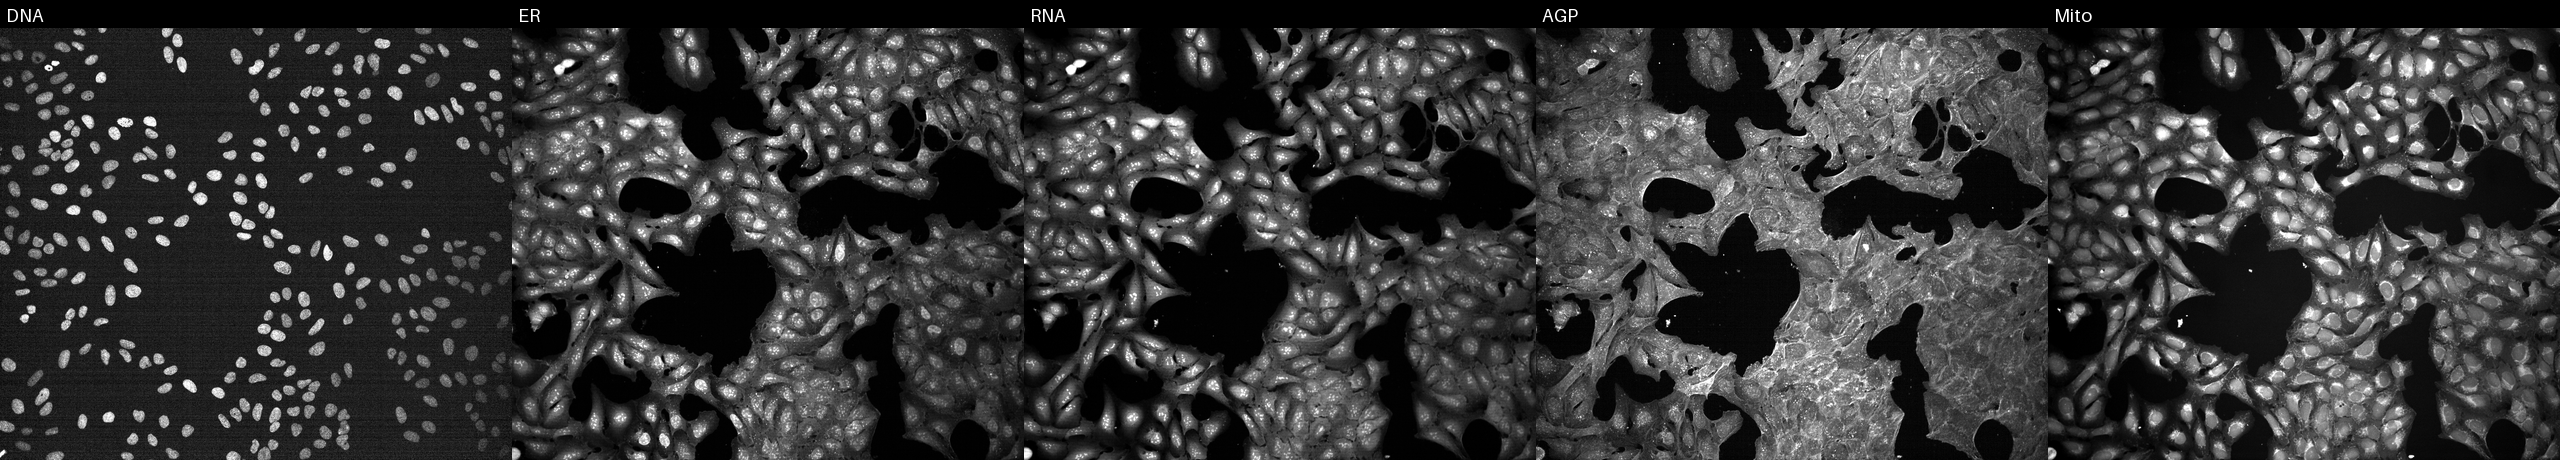
High-content fluorescence microscopy (Cell Painting). Cell line: U2OS. Perturbation: exposed to a small-molecule compound [SMILES: CCOC(=O)c1ncc2[nH]c3ccc(OCc4ccccc4)cc3c2c1COC] (JUMP id JCP2022_002118). From left to right: DNA (nuclei); ER (endoplasmic reticulum); RNA (nucleoli and cytoplasmic RNA); AGP (actin cytoskeleton, Golgi, and plasma membrane); Mito (mitochondria).